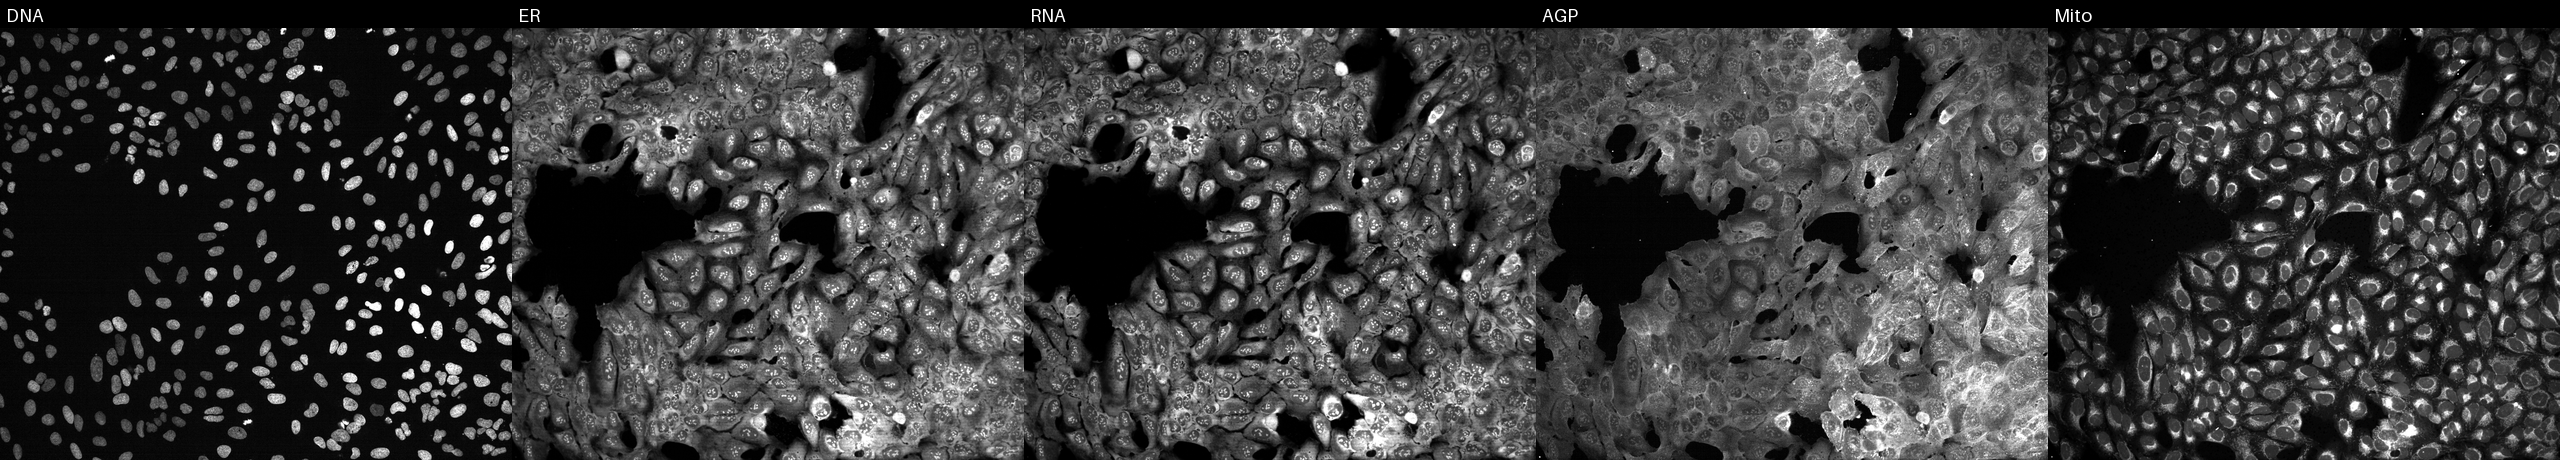
JUMP Cell Painting — CRISPR plate. U2OS cells CRISPR-edited to disrupt L3HYPDH (JUMP id JCP2022_803763). The five panels, left to right, show Hoechst 33342, concanavalin A, SYTO 14, phalloidin and WGA, MitoTracker. Source 13, plate CP-CC9-R3-02, well D06.